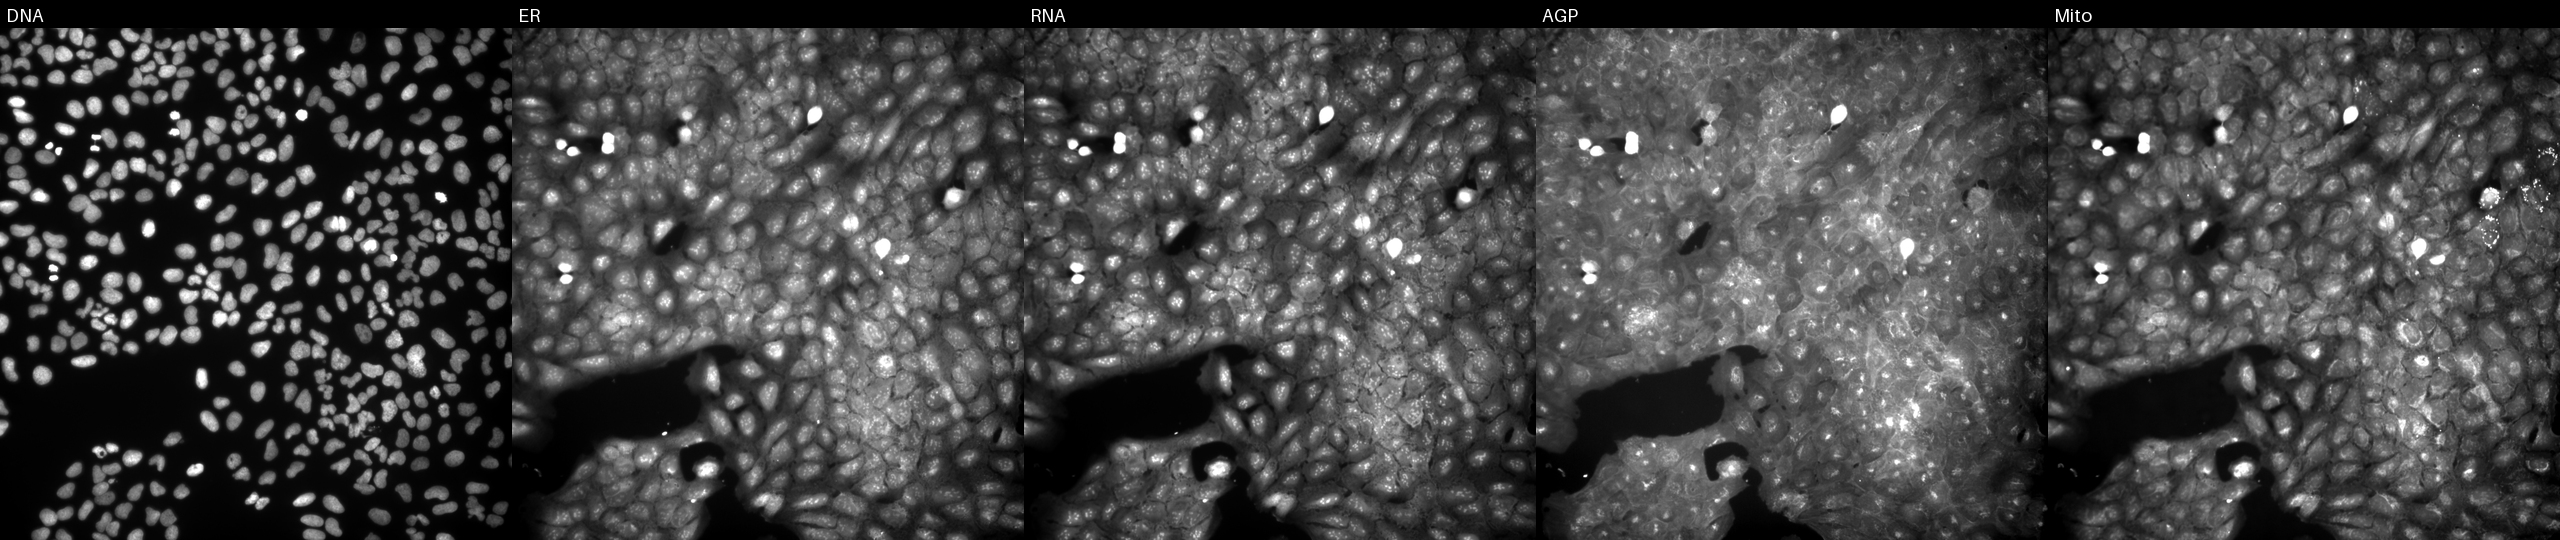
This image strip shows the five Cell Painting channels for a single field of U2OS cells exposed to a small-molecule compound (JUMP id JCP2022_002197). Panels show, left to right, Hoechst 33342, concanavalin A, SYTO 14, phalloidin and WGA, MitoTracker.